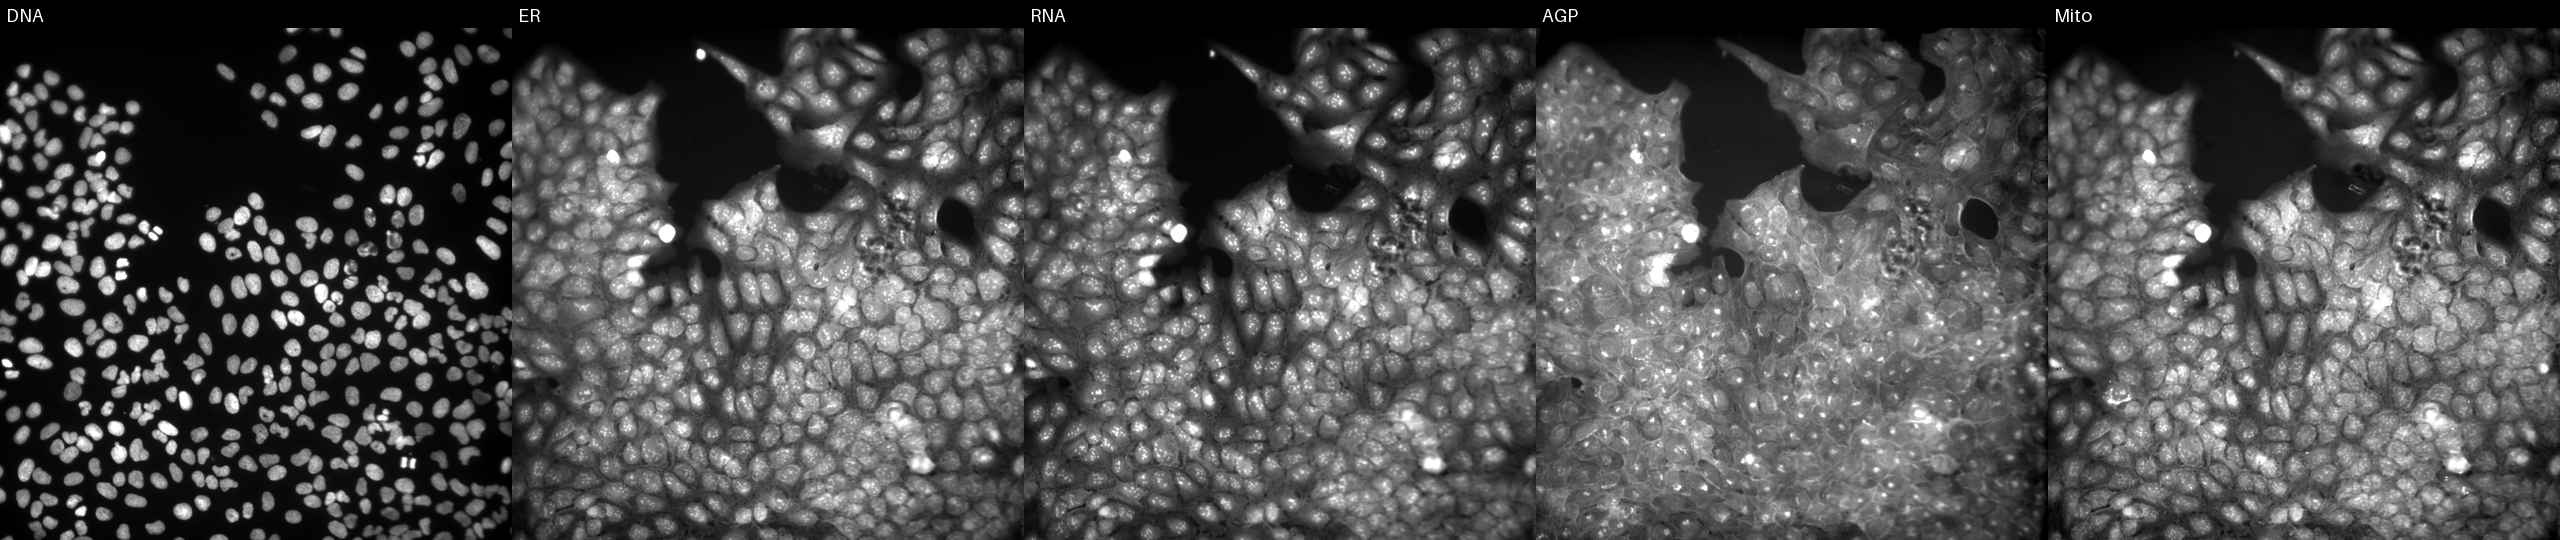
JUMP Cell Painting — COMPOUND plate. U2OS cells exposed to a small-molecule compound (InChIKey QEWGXGMQJNXGMV-UHFFFAOYSA-N) (JUMP id JCP2022_072971). Panels show, left to right, Hoechst 33342, concanavalin A, SYTO 14, phalloidin and WGA, MitoTracker. Source 9, plate GR00003382, well AF32.